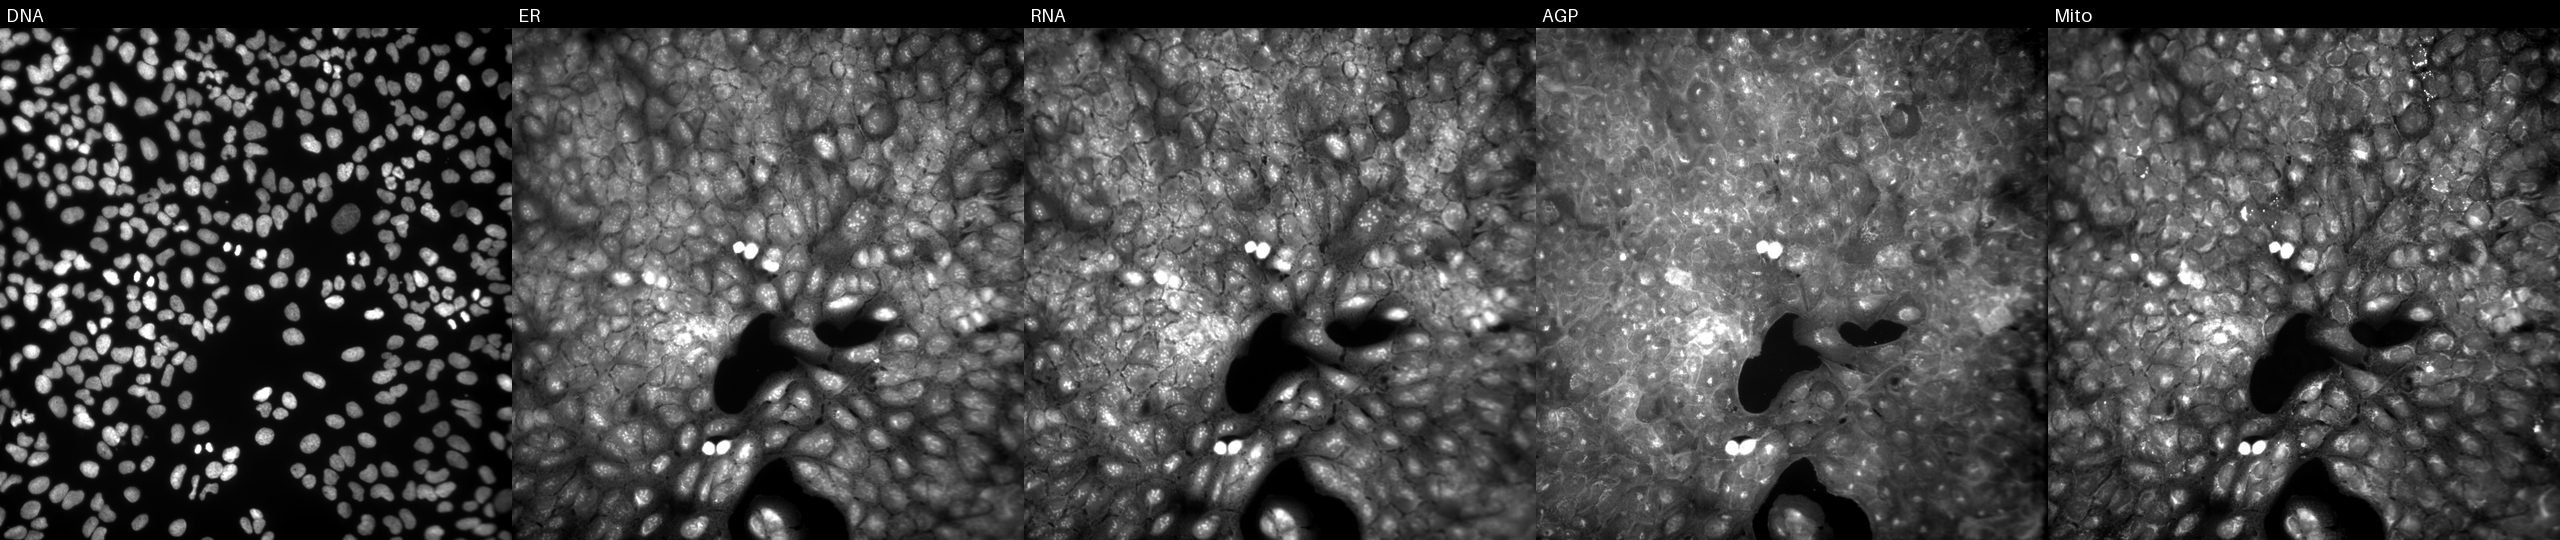
Five-channel Cell Painting image of U2OS cells treated with a small-molecule compound (InChIKey PCOJVUMLPYCOKQ-UHFFFAOYSA-N) (JUMP id JCP2022_067706). Channels (left→right): DNA (nuclei); ER (endoplasmic reticulum); RNA (nucleoli and cytoplasmic RNA); AGP (actin cytoskeleton, Golgi, and plasma membrane); Mito (mitochondria).